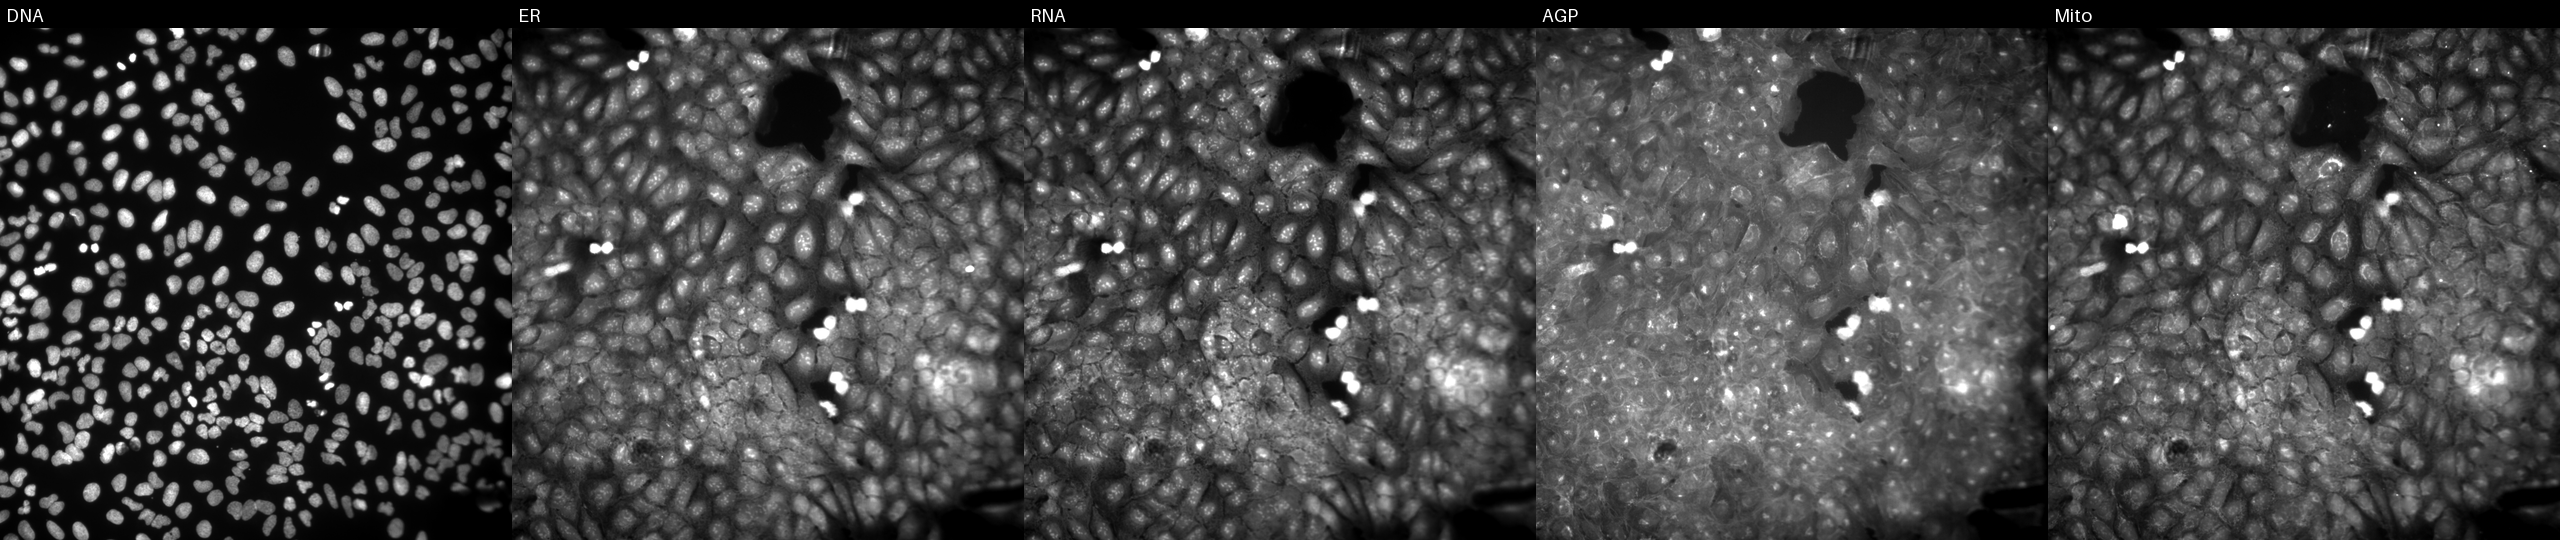
This image strip shows the five Cell Painting channels for a single field of U2OS cells exposed to DMSO alone as a negative control. The five panels, left to right, show DNA, ER, RNA, AGP, and Mito.